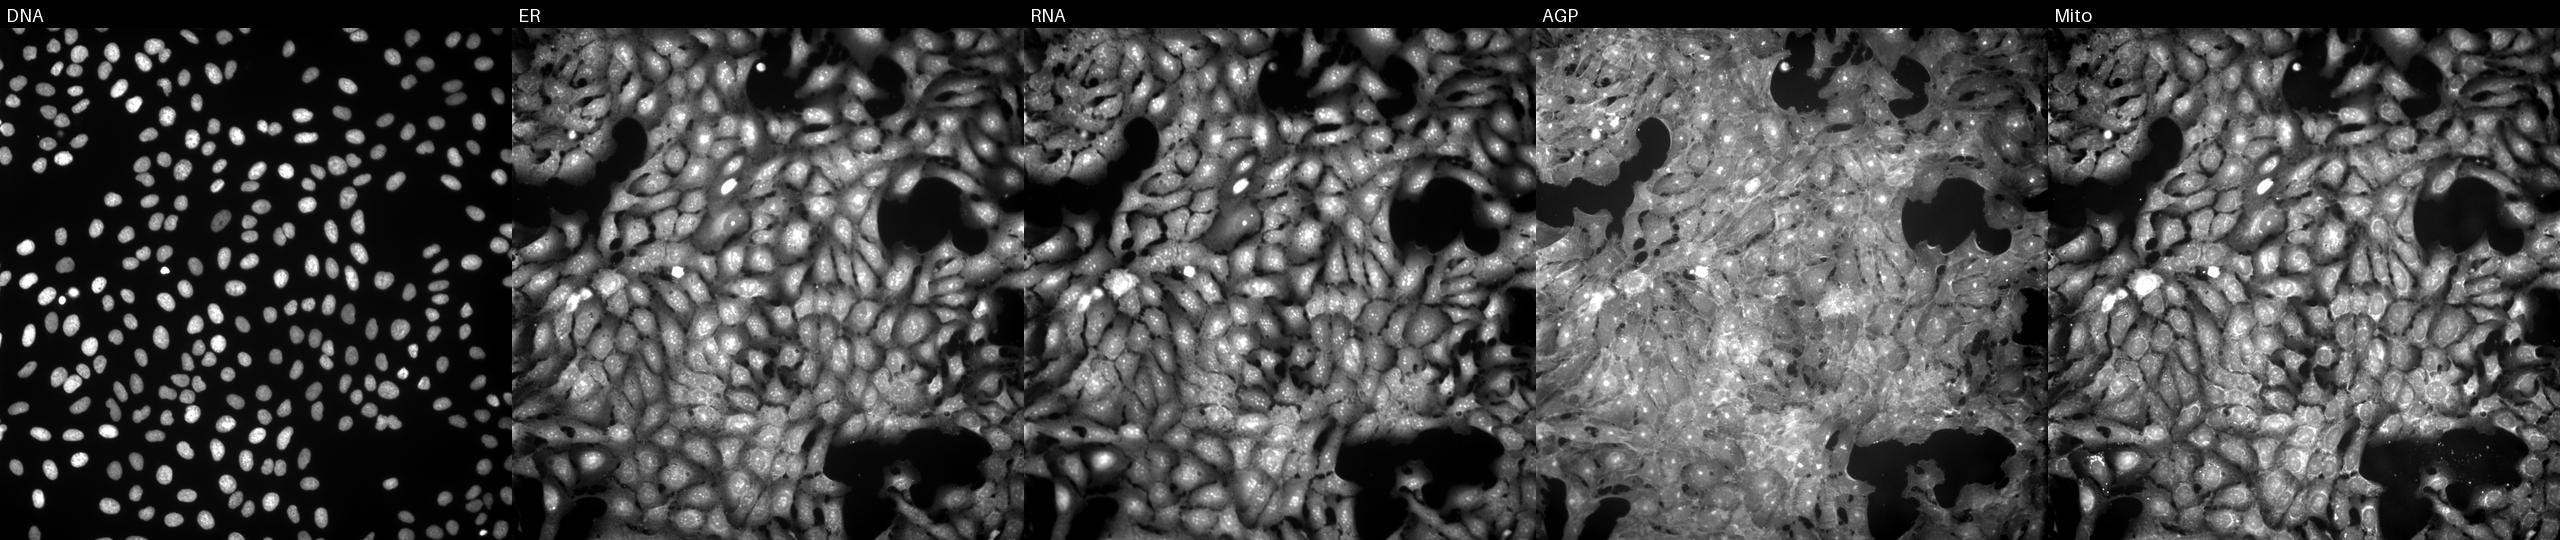
Panels show, left to right, Hoechst 33342, concanavalin A, SYTO 14, phalloidin and WGA, MitoTracker. U2OS osteosarcoma cells exposed to the positive-control compound FK-866 (JUMP id JCP2022_046054). Cell Painting assay, JUMP-CP dataset.